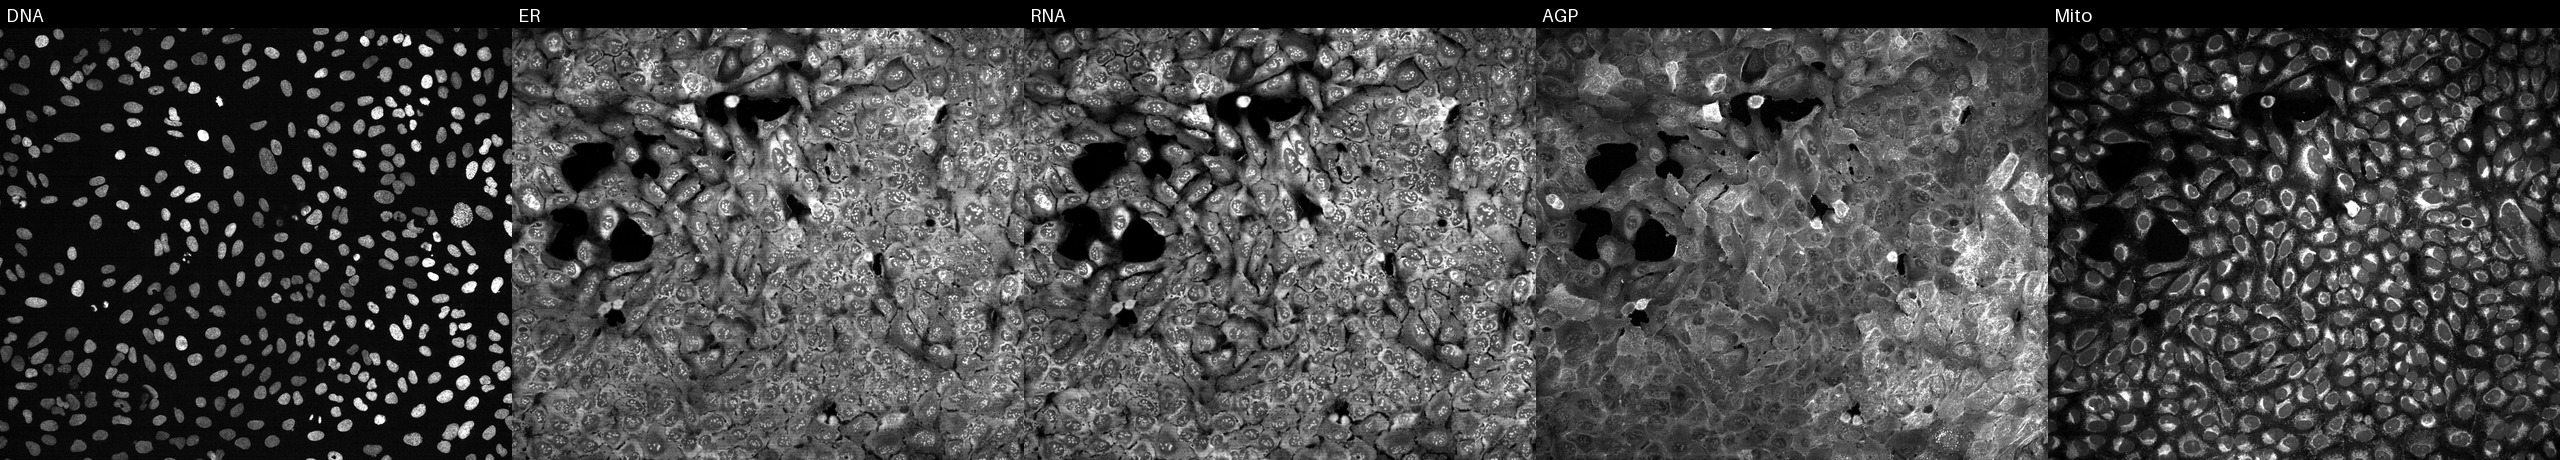
JUMP Cell Painting — CRISPR plate. U2OS cells CRISPR-edited to disrupt CCNO. Panels show, left to right, DNA, ER, RNA, AGP, and Mito.